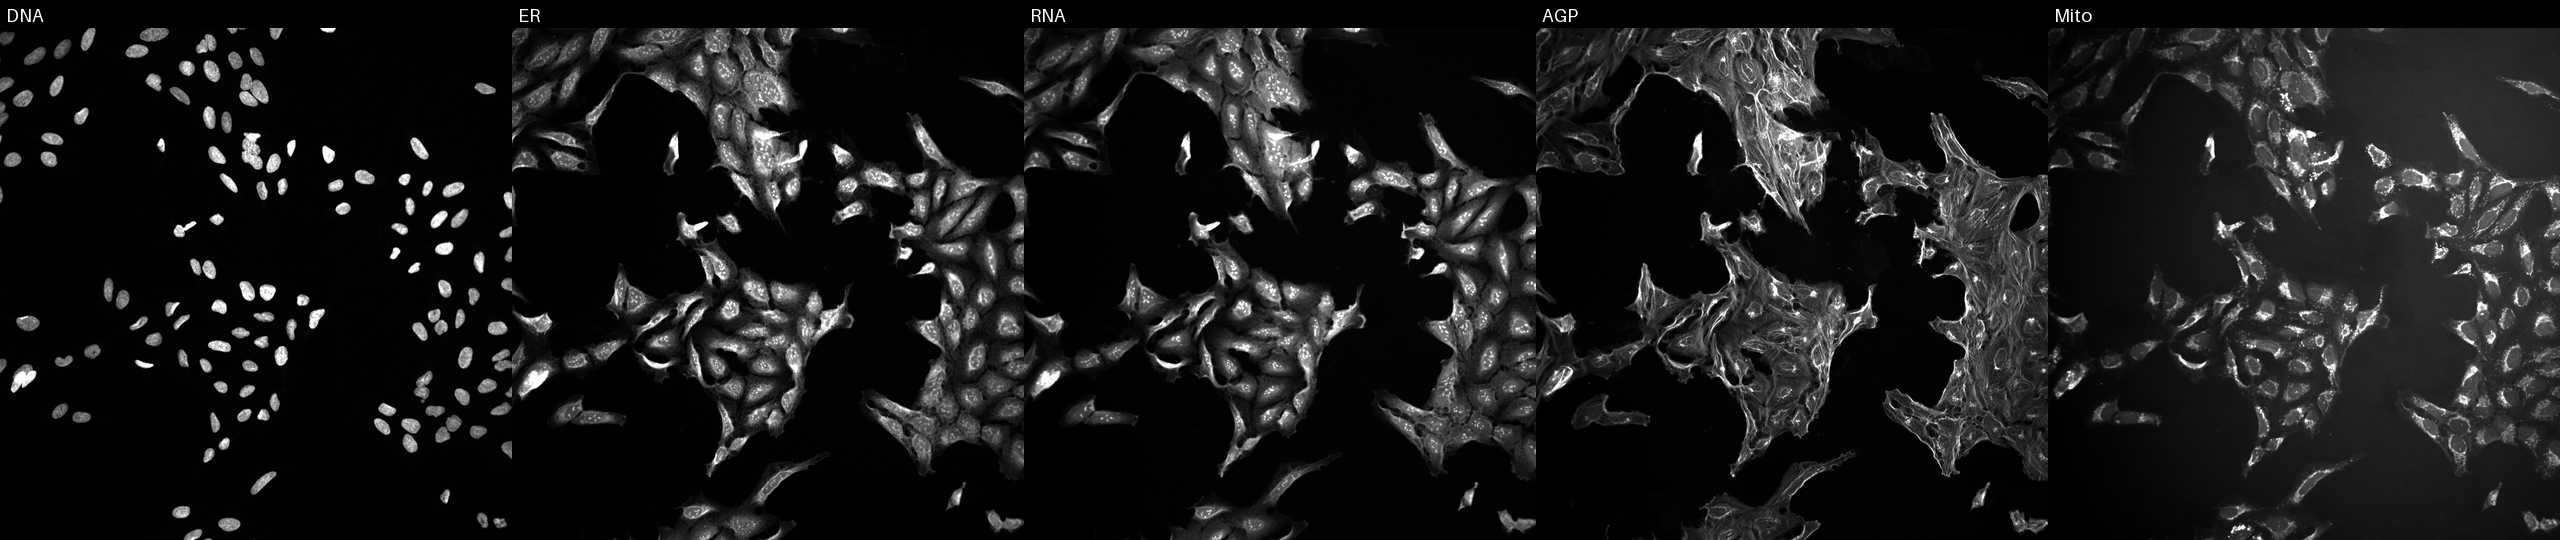
This image strip shows the five Cell Painting channels for a single field of U2OS cells treated with a small-molecule compound (InChIKey IYAYHZZWYNXHEQ-UHFFFAOYSA-N). Channels (left→right): Hoechst 33342, concanavalin A, SYTO 14, phalloidin and WGA, MitoTracker.